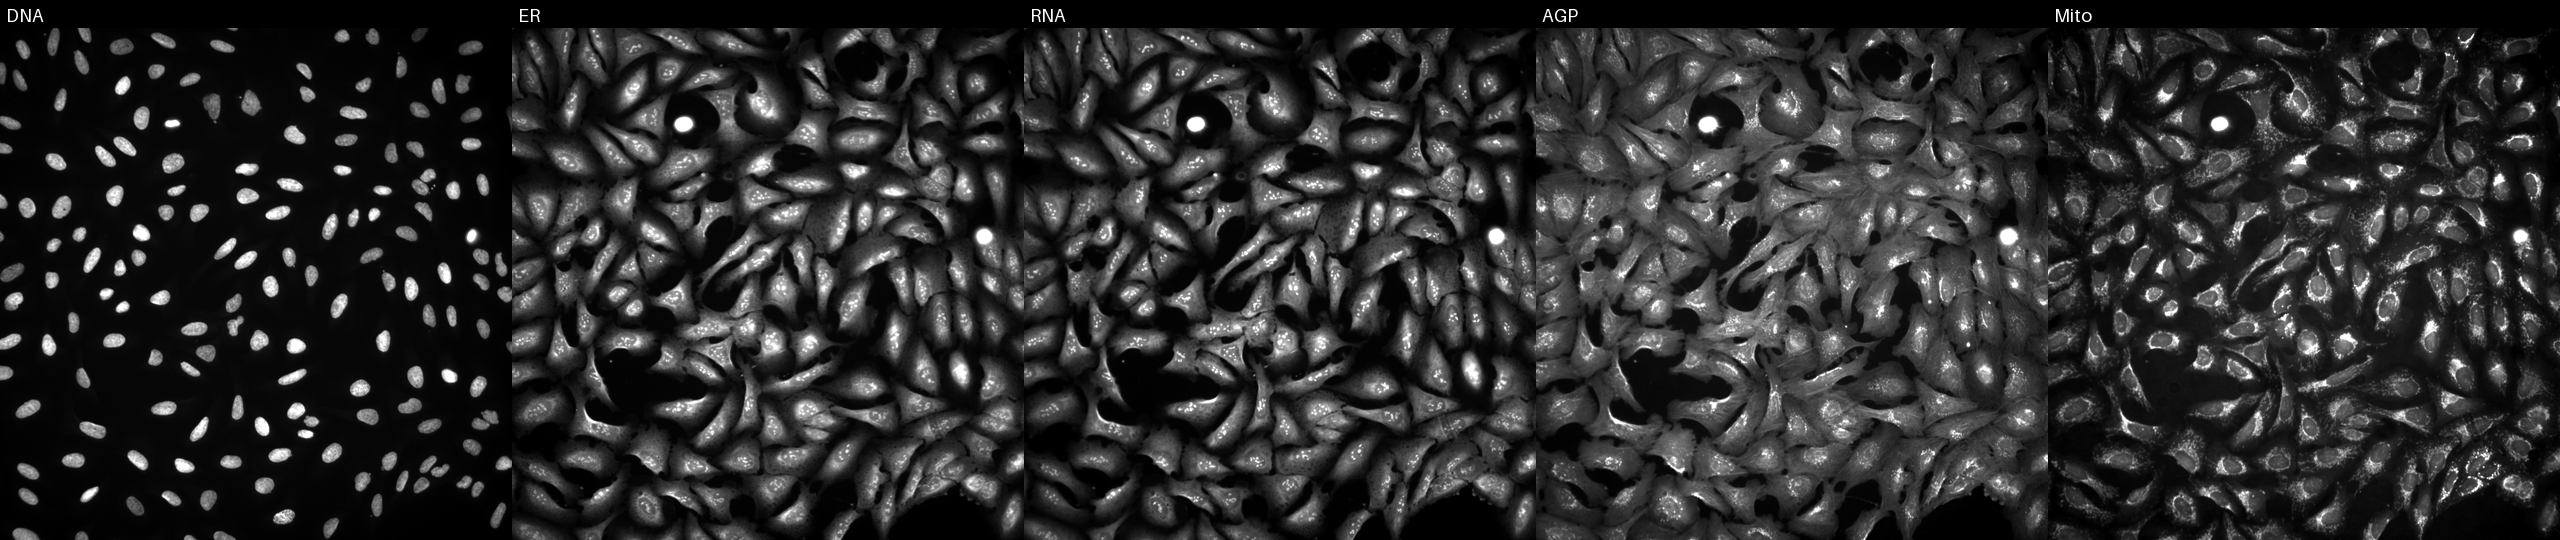
Five-channel Cell Painting image of U2OS cells overexpressing LGALS2 via ORF transduction. Panels show, left to right, DNA, ER, RNA, AGP, and Mito. Source 4, plate BR00124787, well H15.